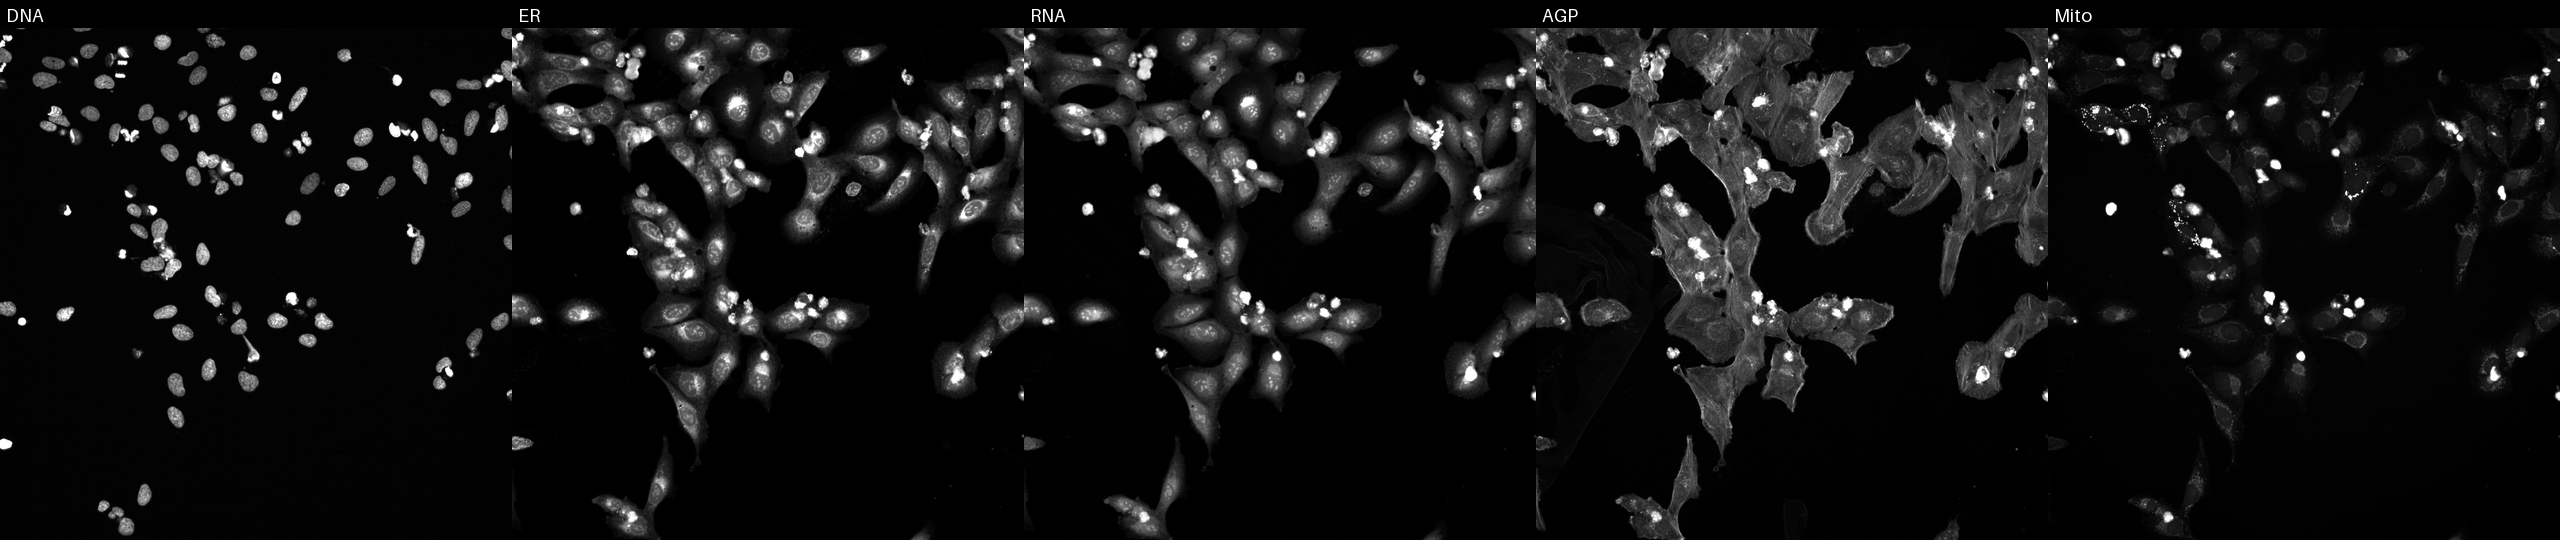
This image strip shows the five Cell Painting channels for a single field of U2OS cells perturbed with a small-molecule compound. Channels (left→right): Hoechst 33342, concanavalin A, SYTO 14, phalloidin and WGA, MitoTracker.